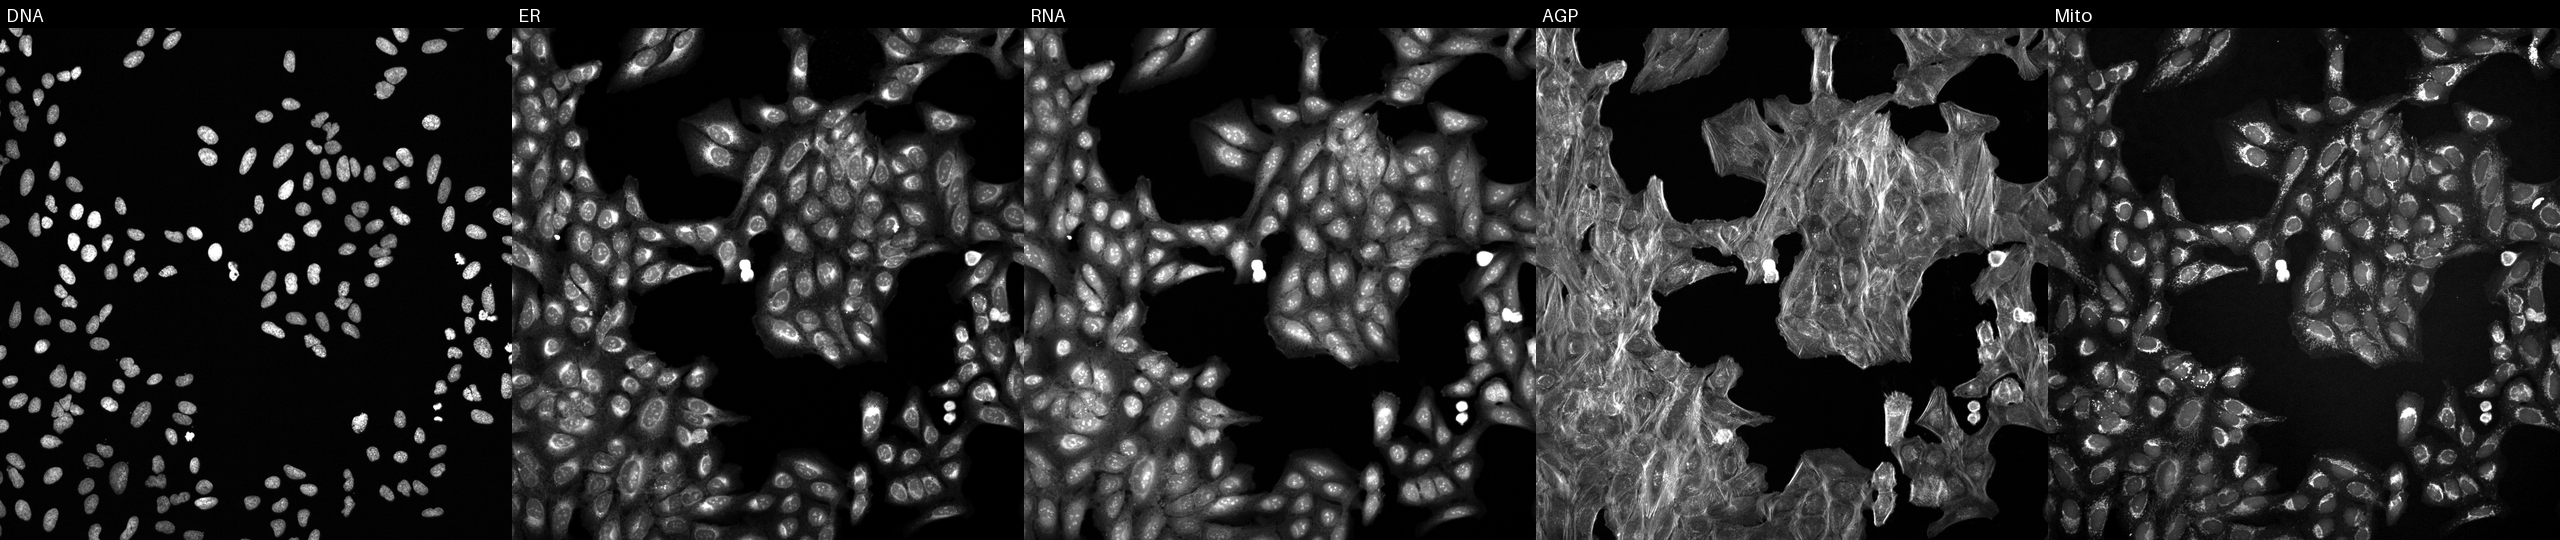
U2OS cells, Cell Painting assay, exposed to a small-molecule compound (JUMP id JCP2022_039116). From left to right: DNA, ER, RNA, AGP, and Mito. Each panel is percentile-stretched 16-bit fluorescence.